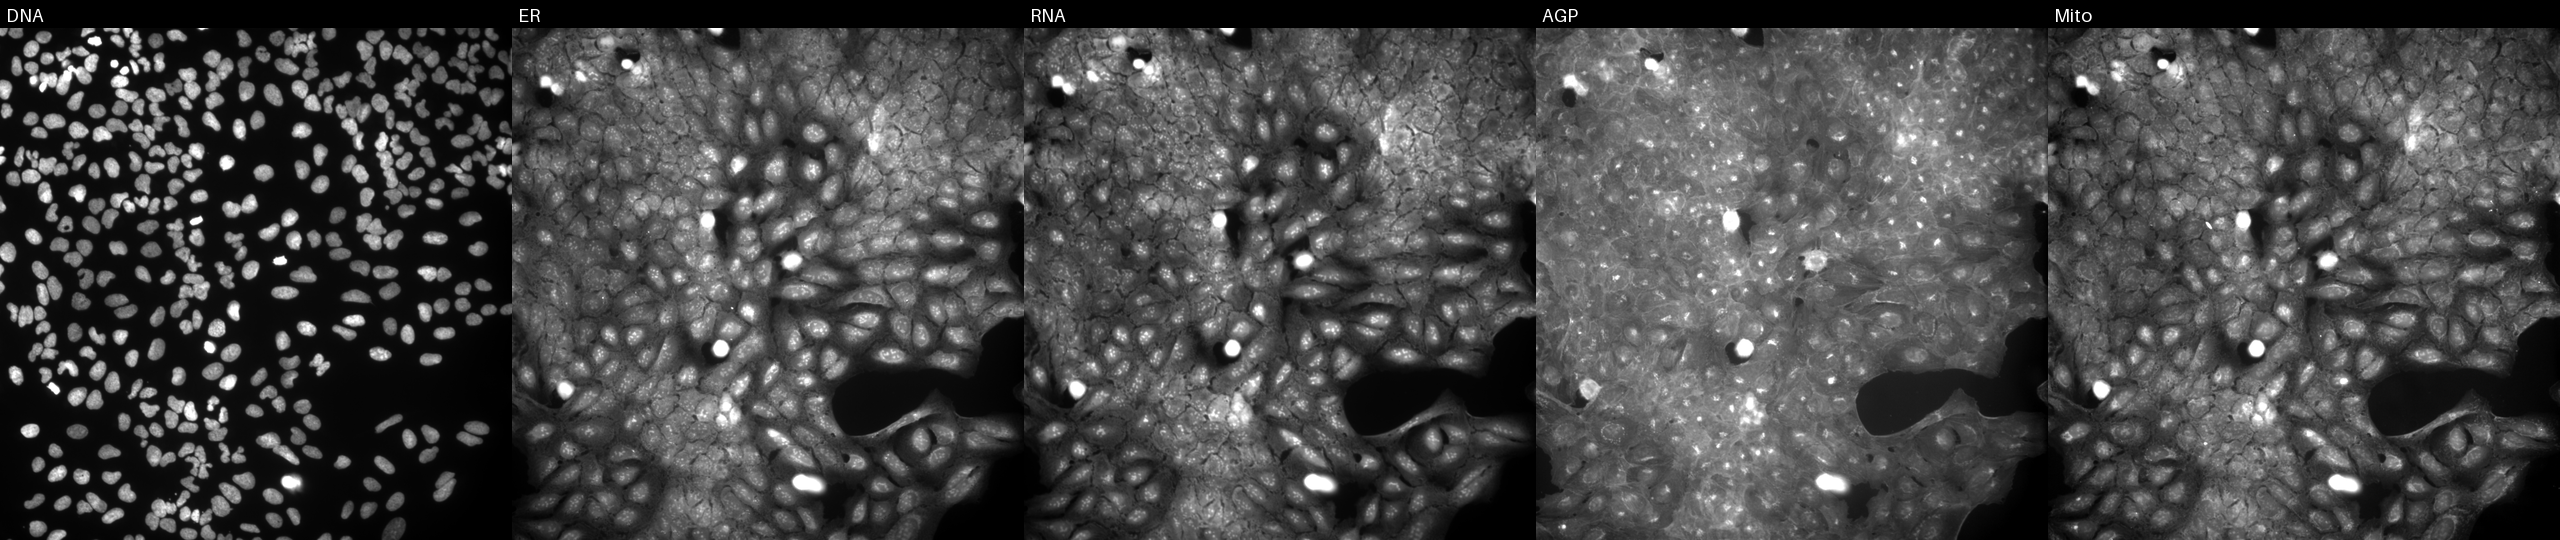
U2OS cells, Cell Painting assay, exposed to a small-molecule compound (InChIKey QXCTXPHWAZBNCY-UHFFFAOYSA-N) [SMILES: COc1ccc(S(=O)(=O)NCc2ccccn2)cc1]. Channels (left→right): DNA, ER, RNA, AGP, and Mito. Each panel is percentile-stretched 16-bit fluorescence.